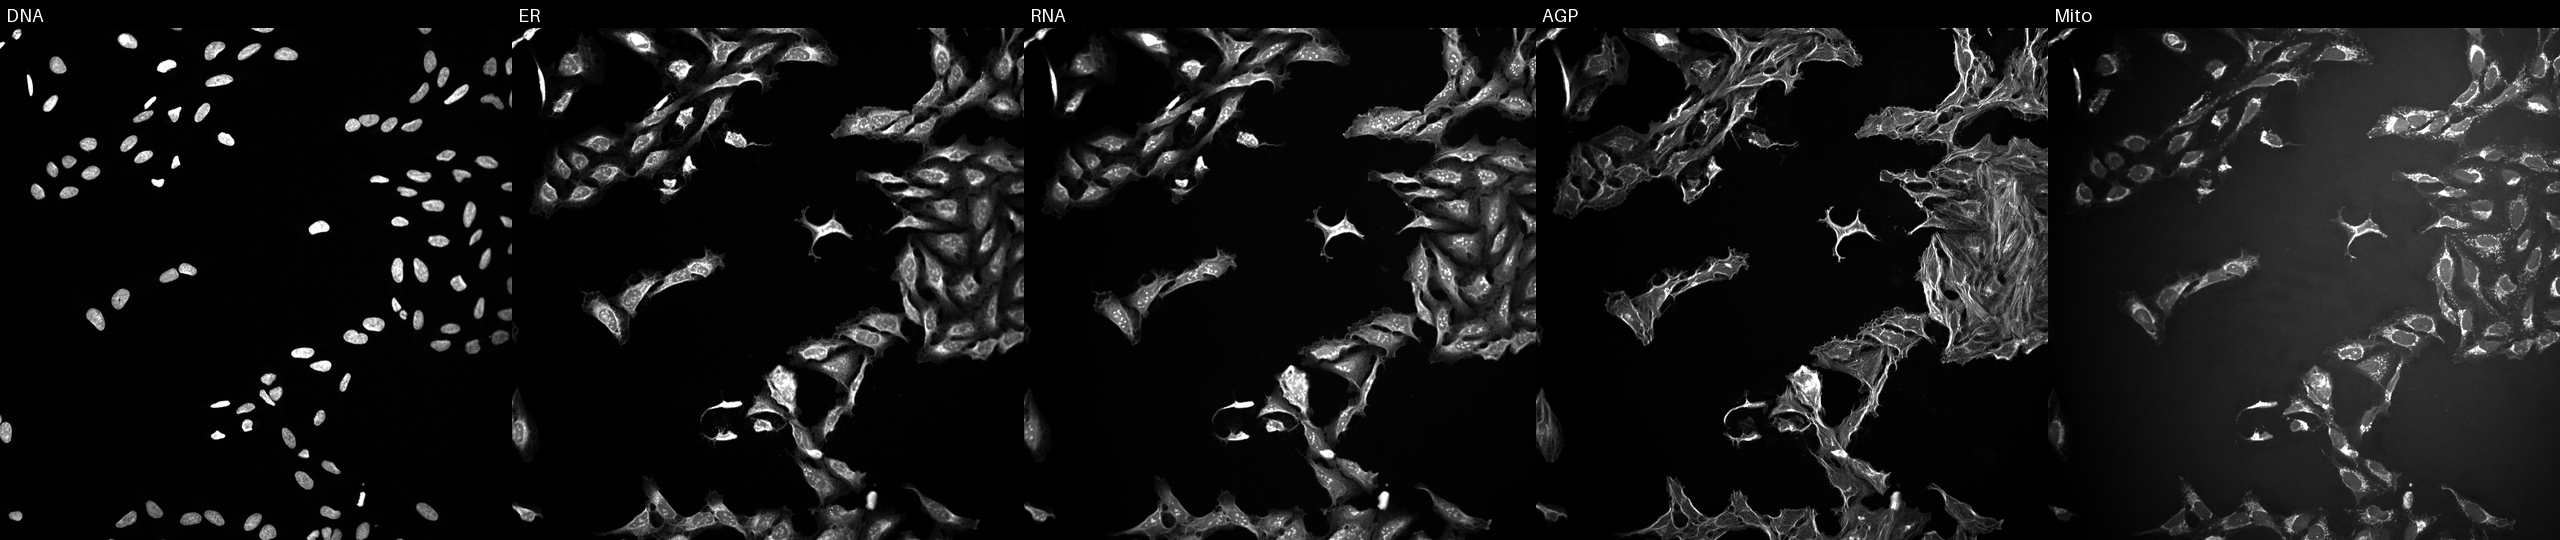
Panels show, left to right, DNA, ER, RNA, AGP, and Mito. U2OS osteosarcoma cells treated with DMSO vehicle only (negative control). Cell Painting assay, JUMP-CP dataset. Source 10, plate Dest210727-153003, well L23.